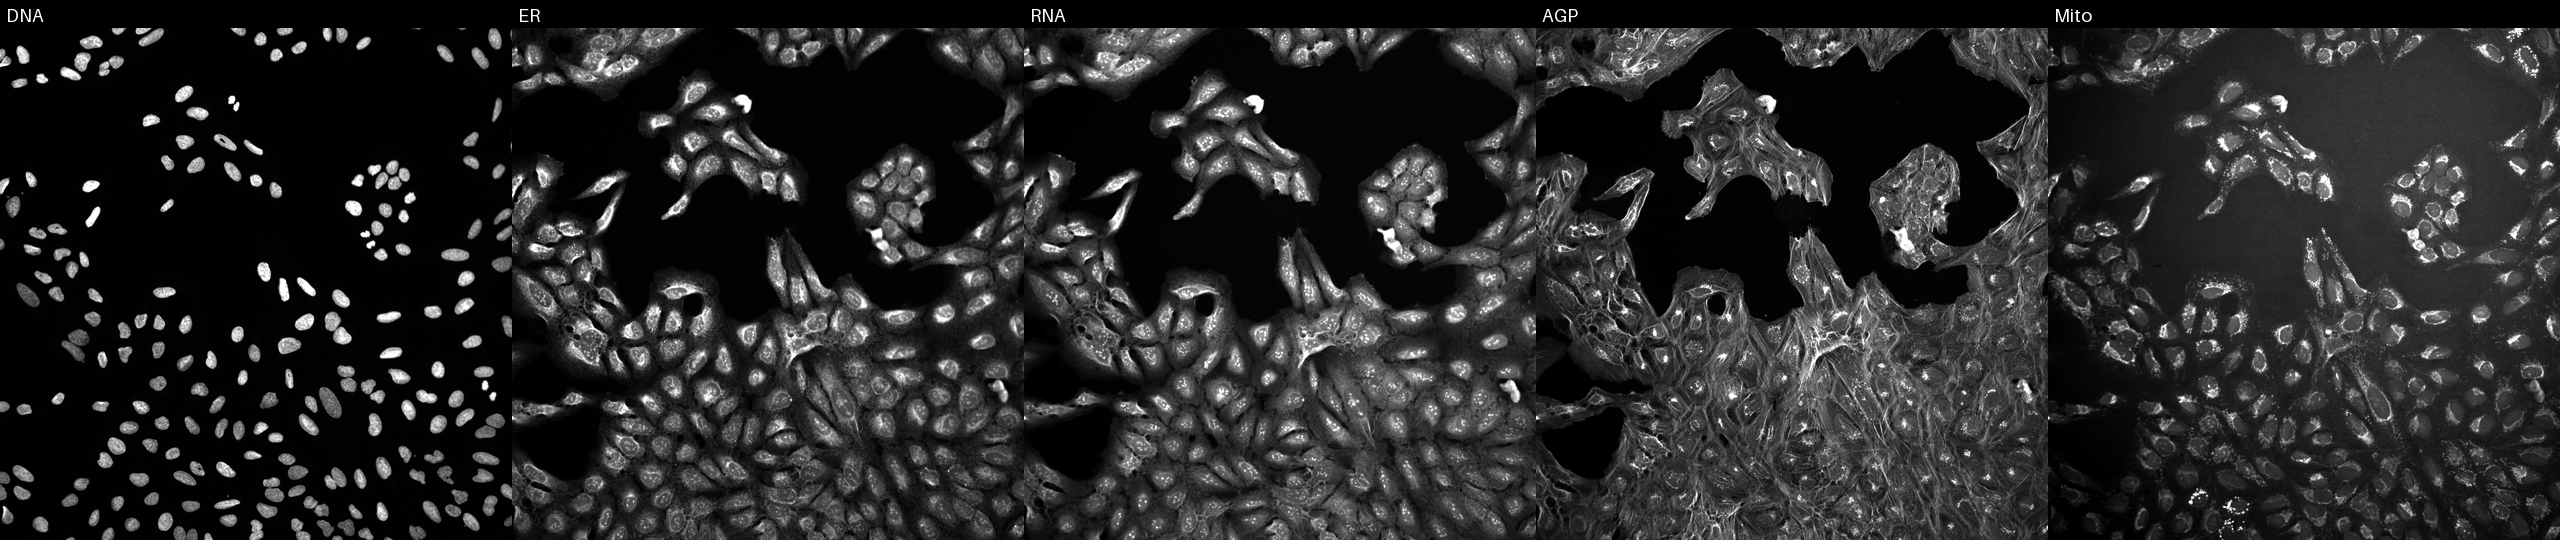
Channels (left→right): Hoechst 33342, concanavalin A, SYTO 14, phalloidin and WGA, MitoTracker. U2OS osteosarcoma cells untreated (empty-well control). Cell Painting assay, JUMP-CP dataset.